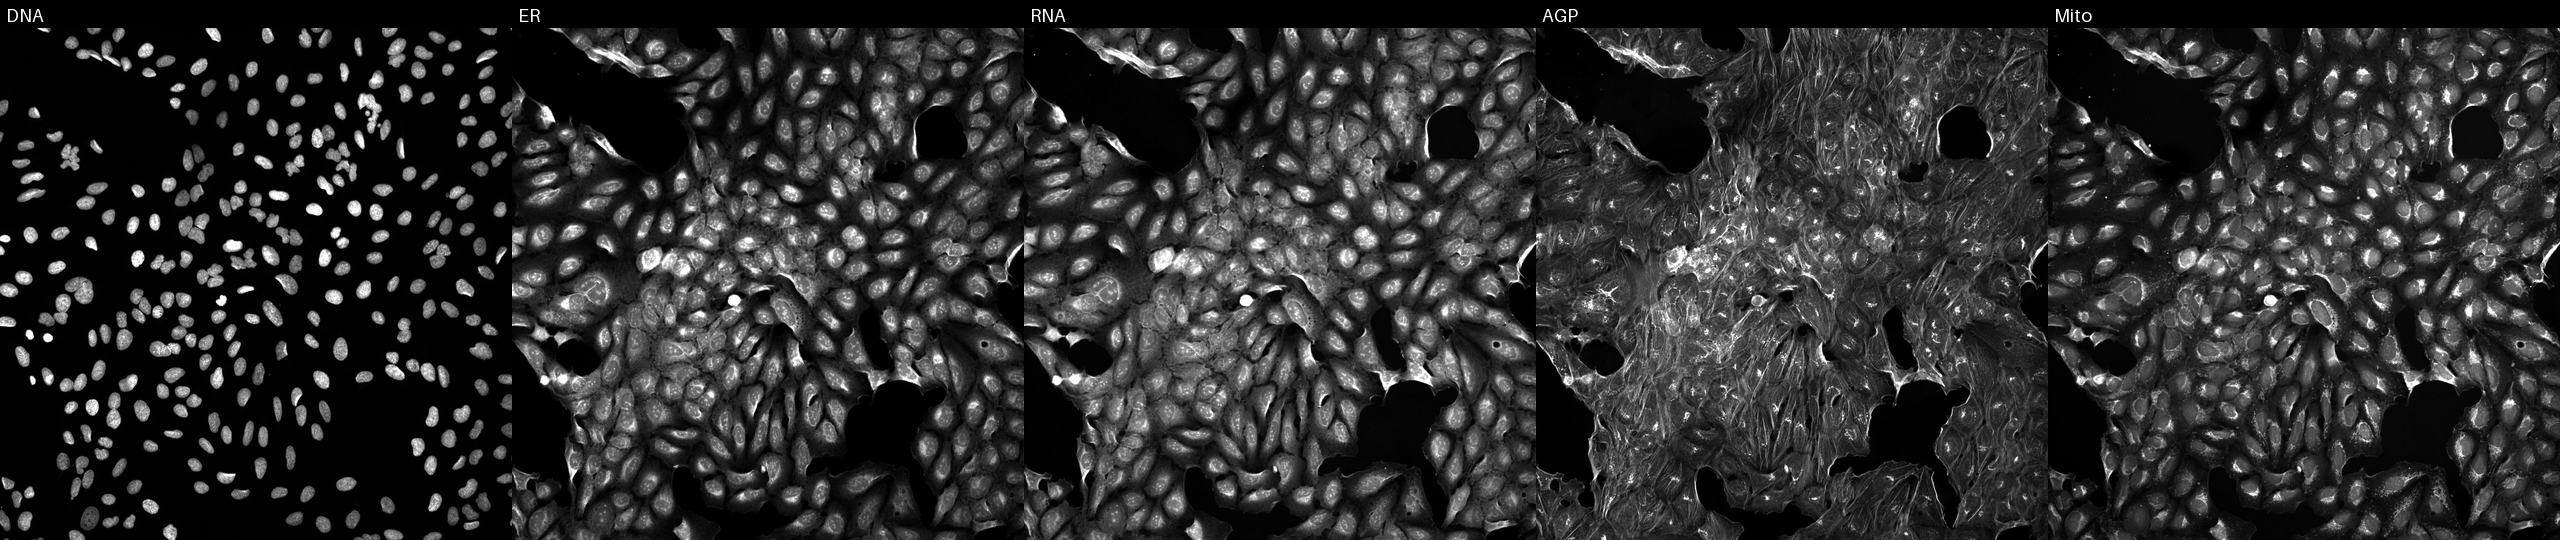
Five-channel Cell Painting image of U2OS cells exposed to the positive-control compound TC-S-7004. Panels show, left to right, Hoechst 33342, concanavalin A, SYTO 14, phalloidin and WGA, MitoTracker. Source 5, plate ACPJUM051, well K12.